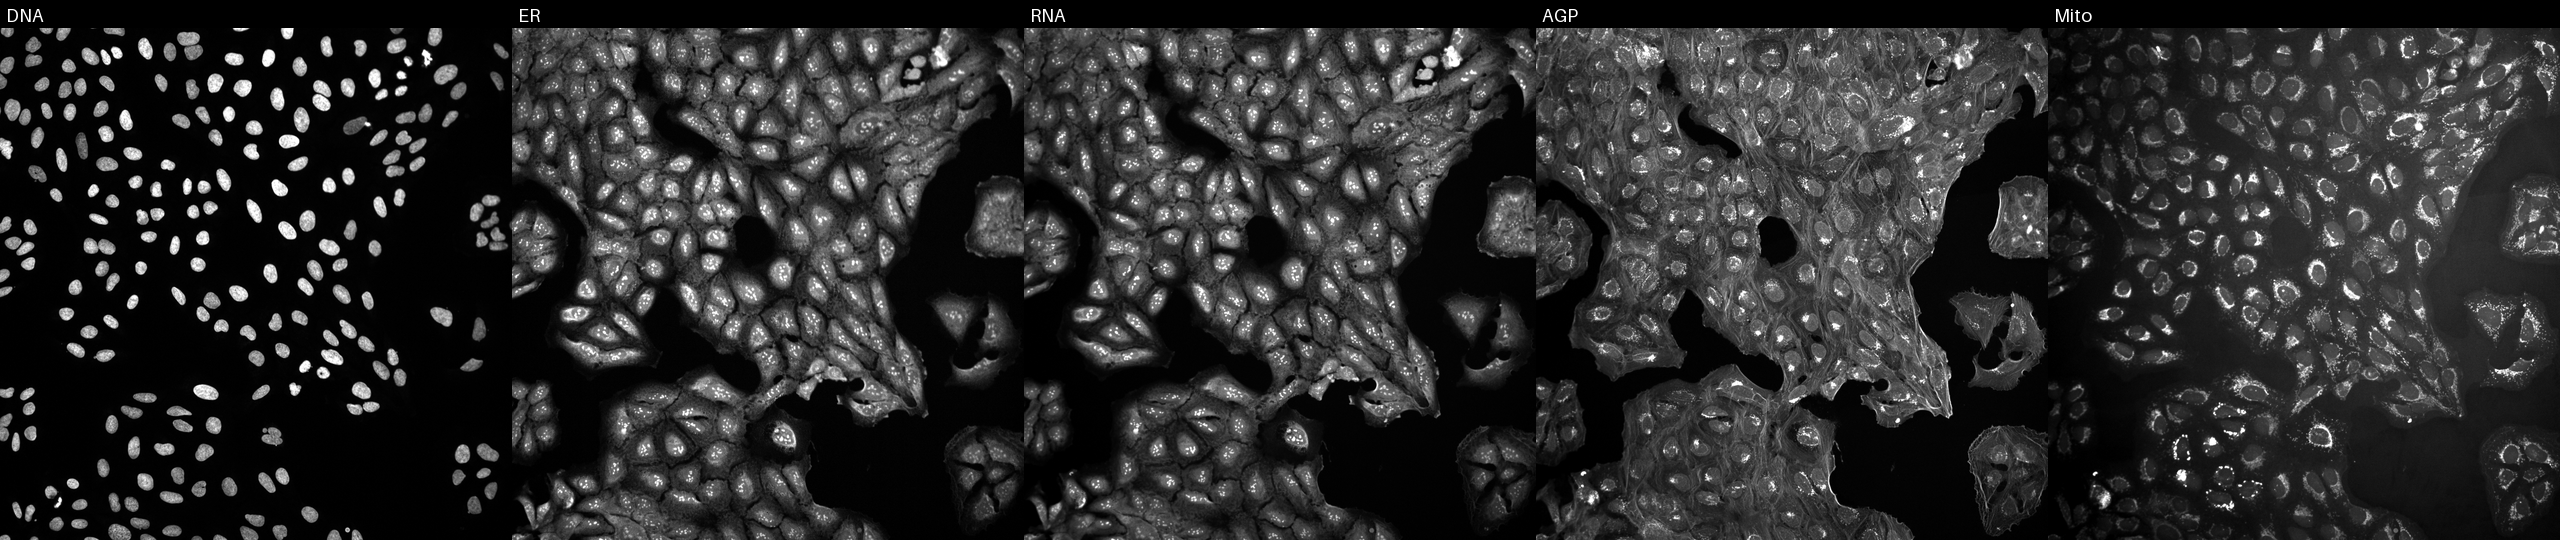
This image strip shows the five Cell Painting channels for a single field of U2OS cells untreated (empty-well control). Channels (left→right): DNA (nuclei); ER (endoplasmic reticulum); RNA (nucleoli and cytoplasmic RNA); AGP (actin cytoskeleton, Golgi, and plasma membrane); Mito (mitochondria).